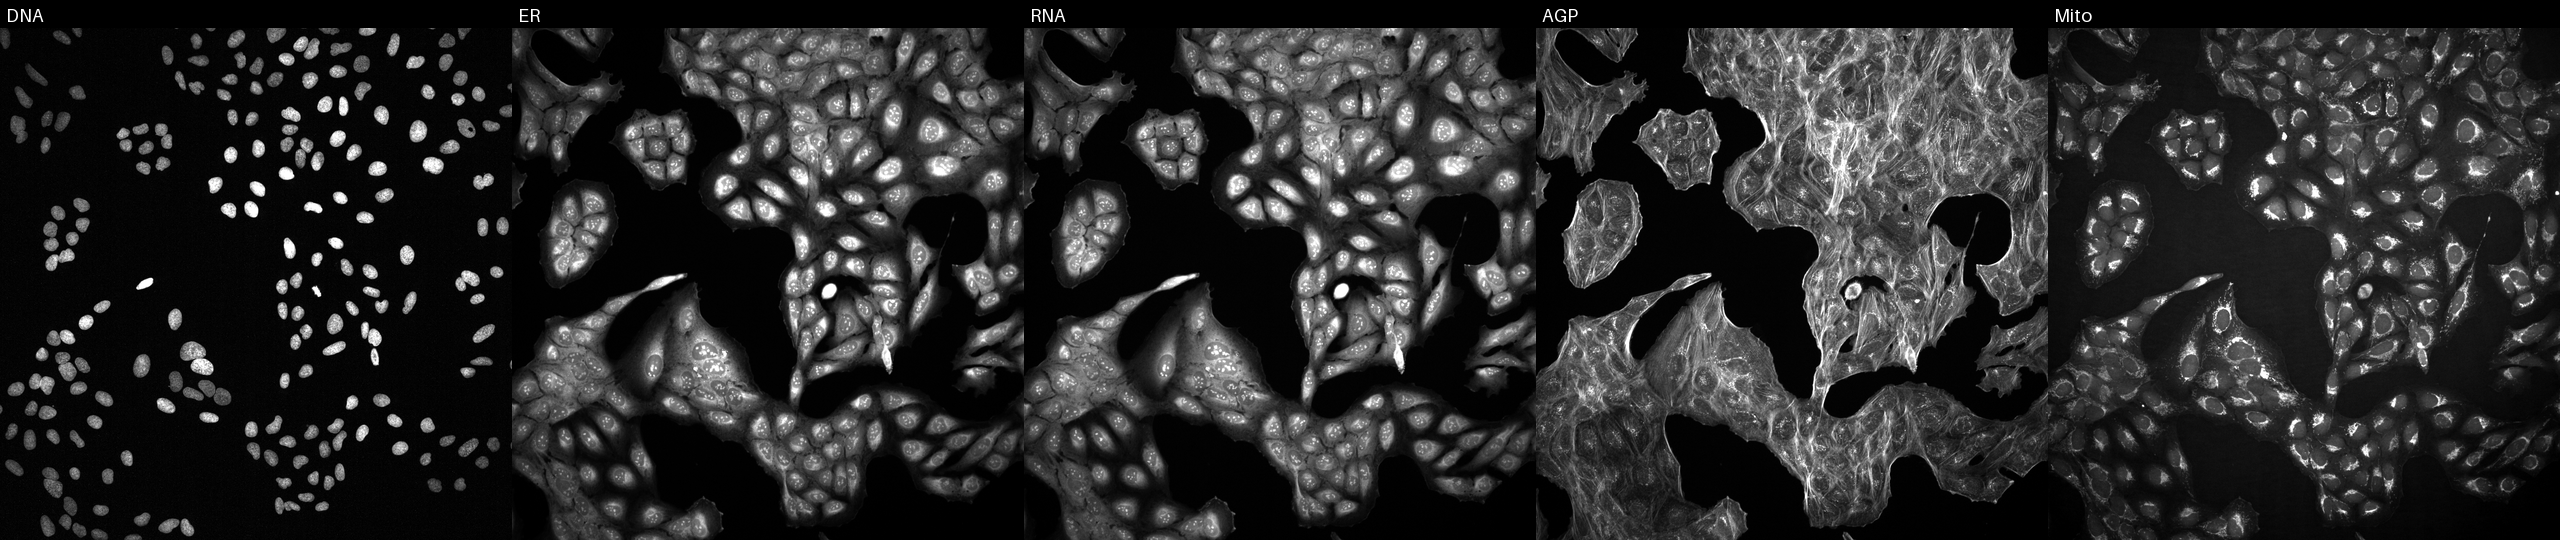
JUMP Cell Painting — COMPOUND plate. U2OS cells with an unidentified perturbation (not annotated in JUMP metadata). Panels show, left to right, DNA (nuclei); ER (endoplasmic reticulum); RNA (nucleoli and cytoplasmic RNA); AGP (actin cytoskeleton, Golgi, and plasma membrane); Mito (mitochondria).